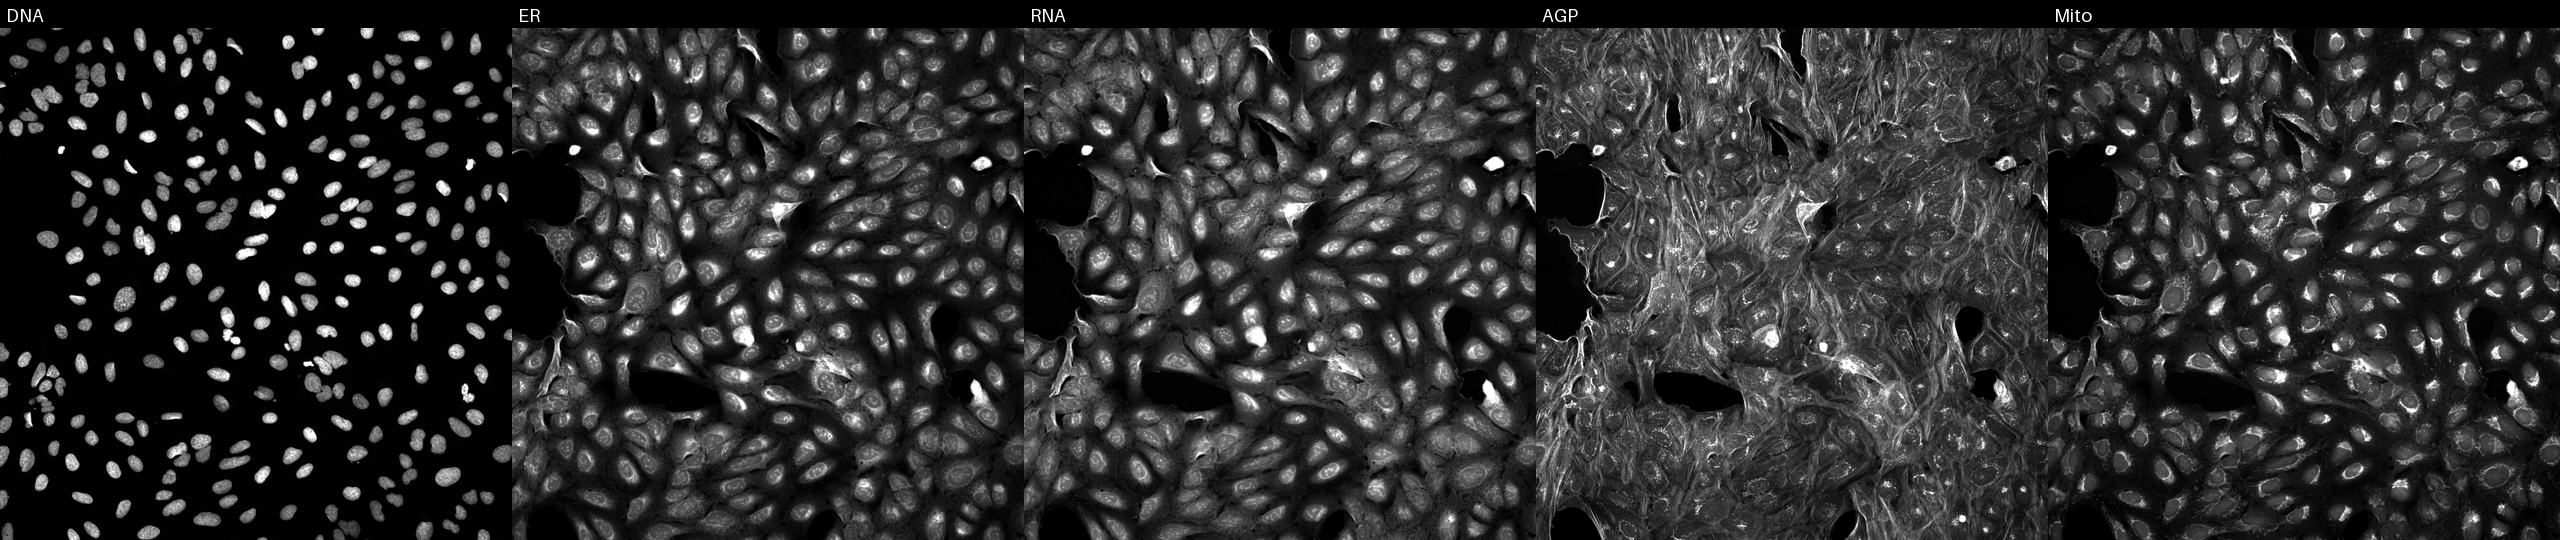
This image strip shows the five Cell Painting channels for a single field of U2OS cells treated with a small-molecule compound (InChIKey FQUAFMNPXPXOJE-UHFFFAOYSA-N) (JUMP id JCP2022_022359). From left to right: Hoechst 33342, concanavalin A, SYTO 14, phalloidin and WGA, MitoTracker.